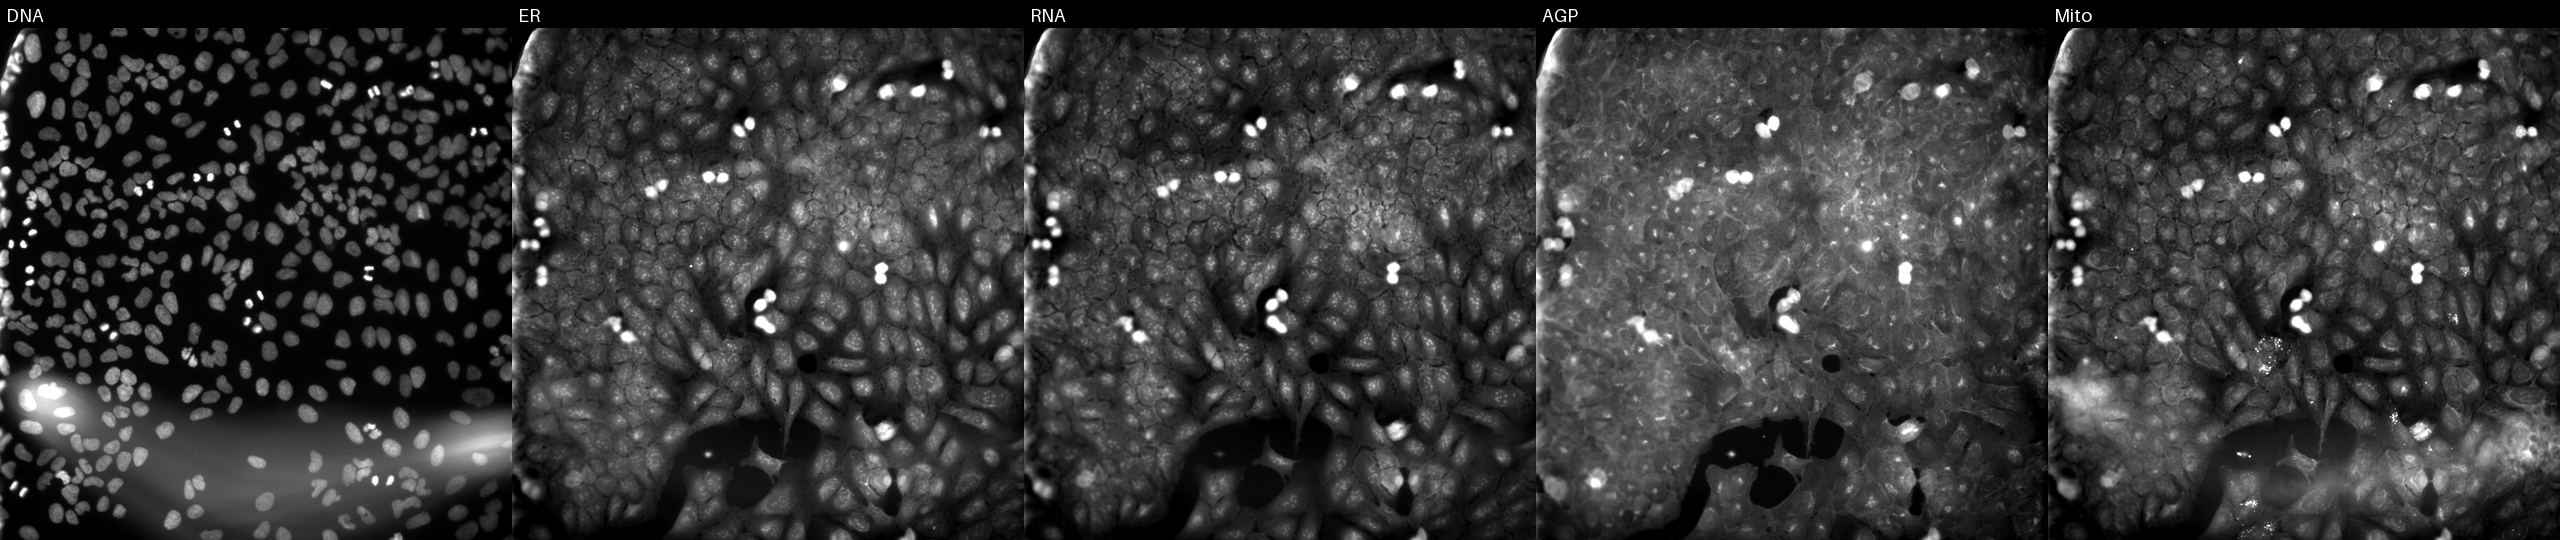
U2OS cells, Cell Painting assay, exposed to a small-molecule compound (InChIKey IYIMDFJZUXBRDN-UHFFFAOYSA-N) [SMILES: O=C(O)c1cccc(NC(O)Cc2nc3ccccc3[nH]c2=O)c1] (JUMP id JCP2022_038140). From left to right: DNA, ER, RNA, AGP, and Mito. Each panel is percentile-stretched 16-bit fluorescence. Source 9, plate GR00003381, well Q06.